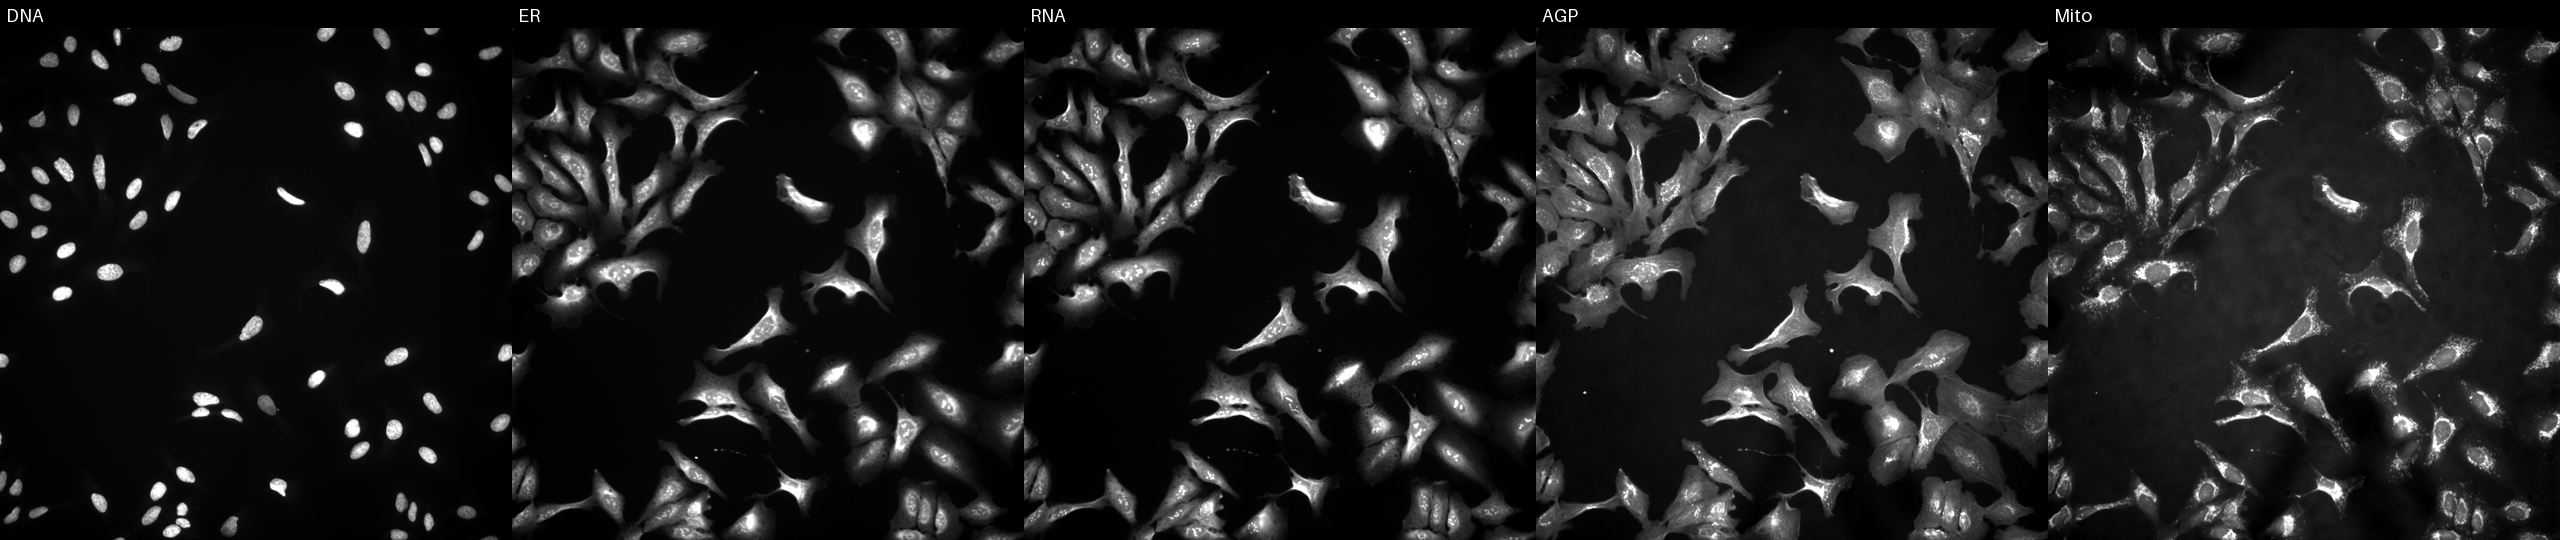
Five-channel Cell Painting image of U2OS cells with CDH13 overexpressed (ORF). From left to right: Hoechst 33342, concanavalin A, SYTO 14, phalloidin and WGA, MitoTracker.